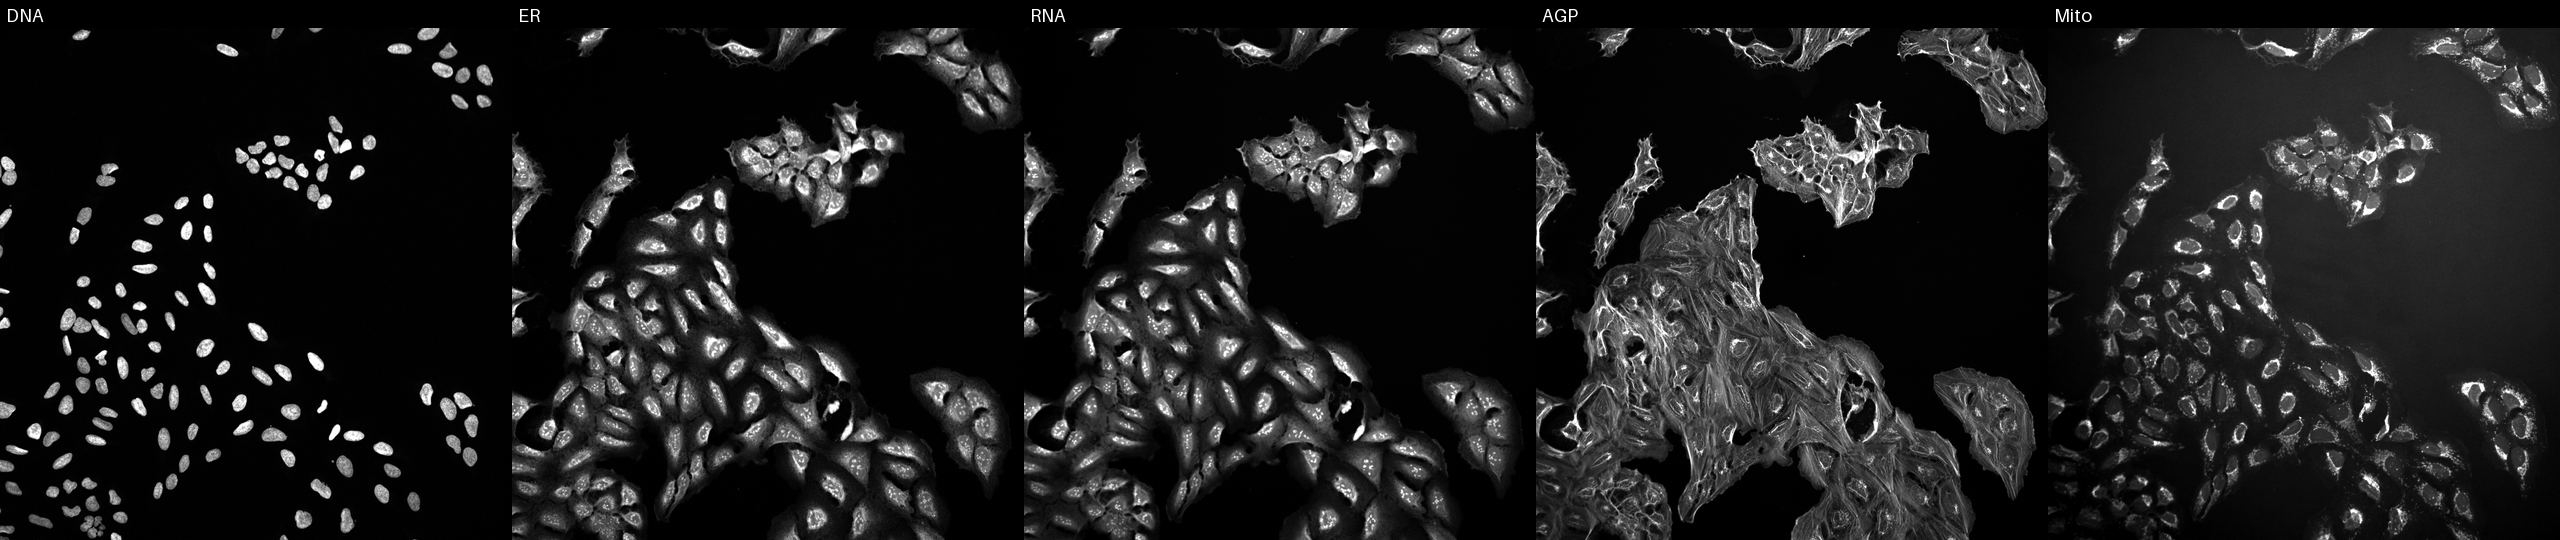
High-content fluorescence microscopy (Cell Painting). Cell line: U2OS. Perturbation: exposed to DMSO alone as a negative control. Panels show, left to right, DNA (nuclei); ER (endoplasmic reticulum); RNA (nucleoli and cytoplasmic RNA); AGP (actin cytoskeleton, Golgi, and plasma membrane); Mito (mitochondria).